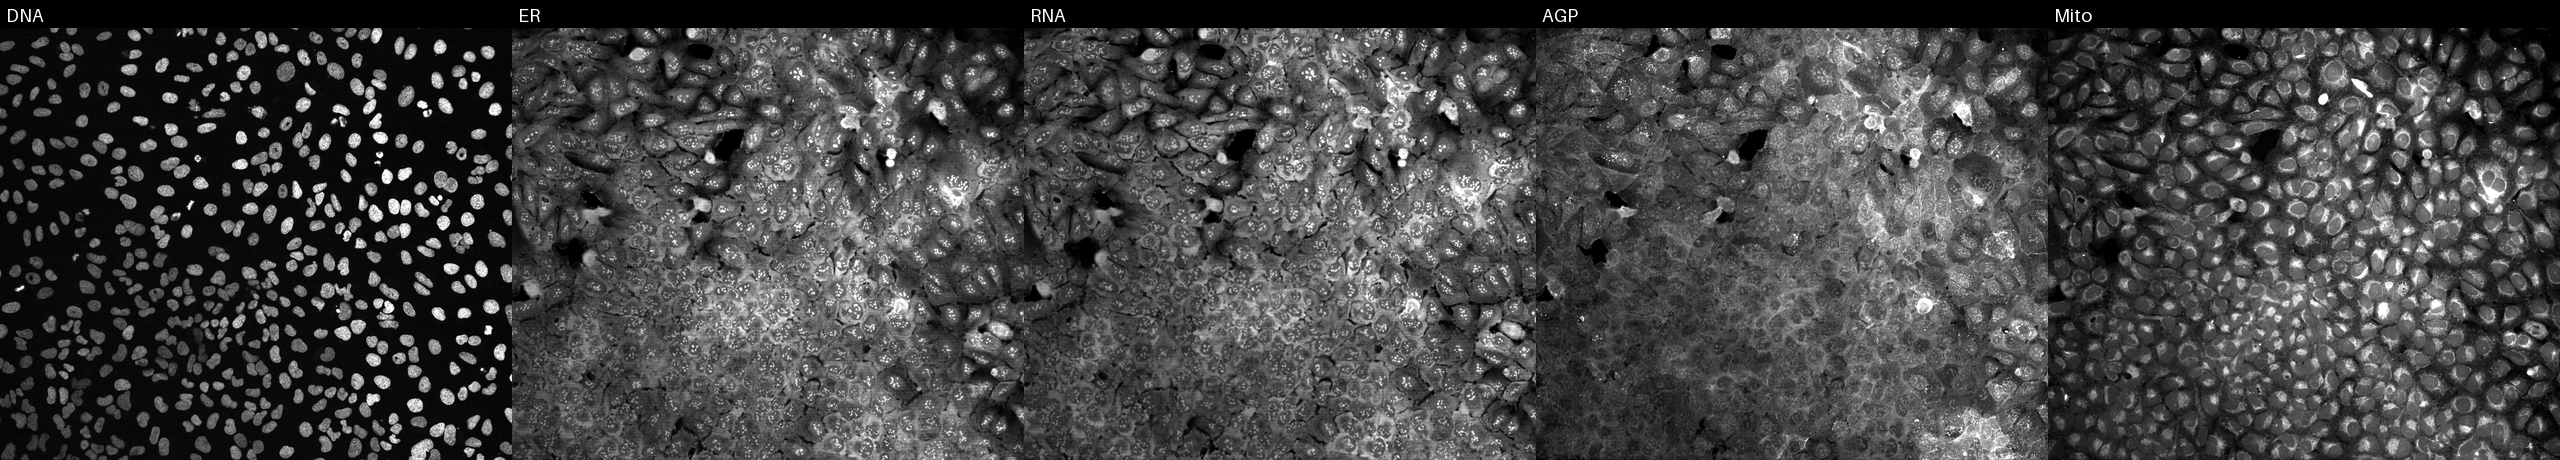
Five-channel Cell Painting image of U2OS cells following CRISPR knockout of CRLS1. Channels (left→right): DNA, ER, RNA, AGP, and Mito. Source 13, plate CP-CC9-R5-01, well M04.